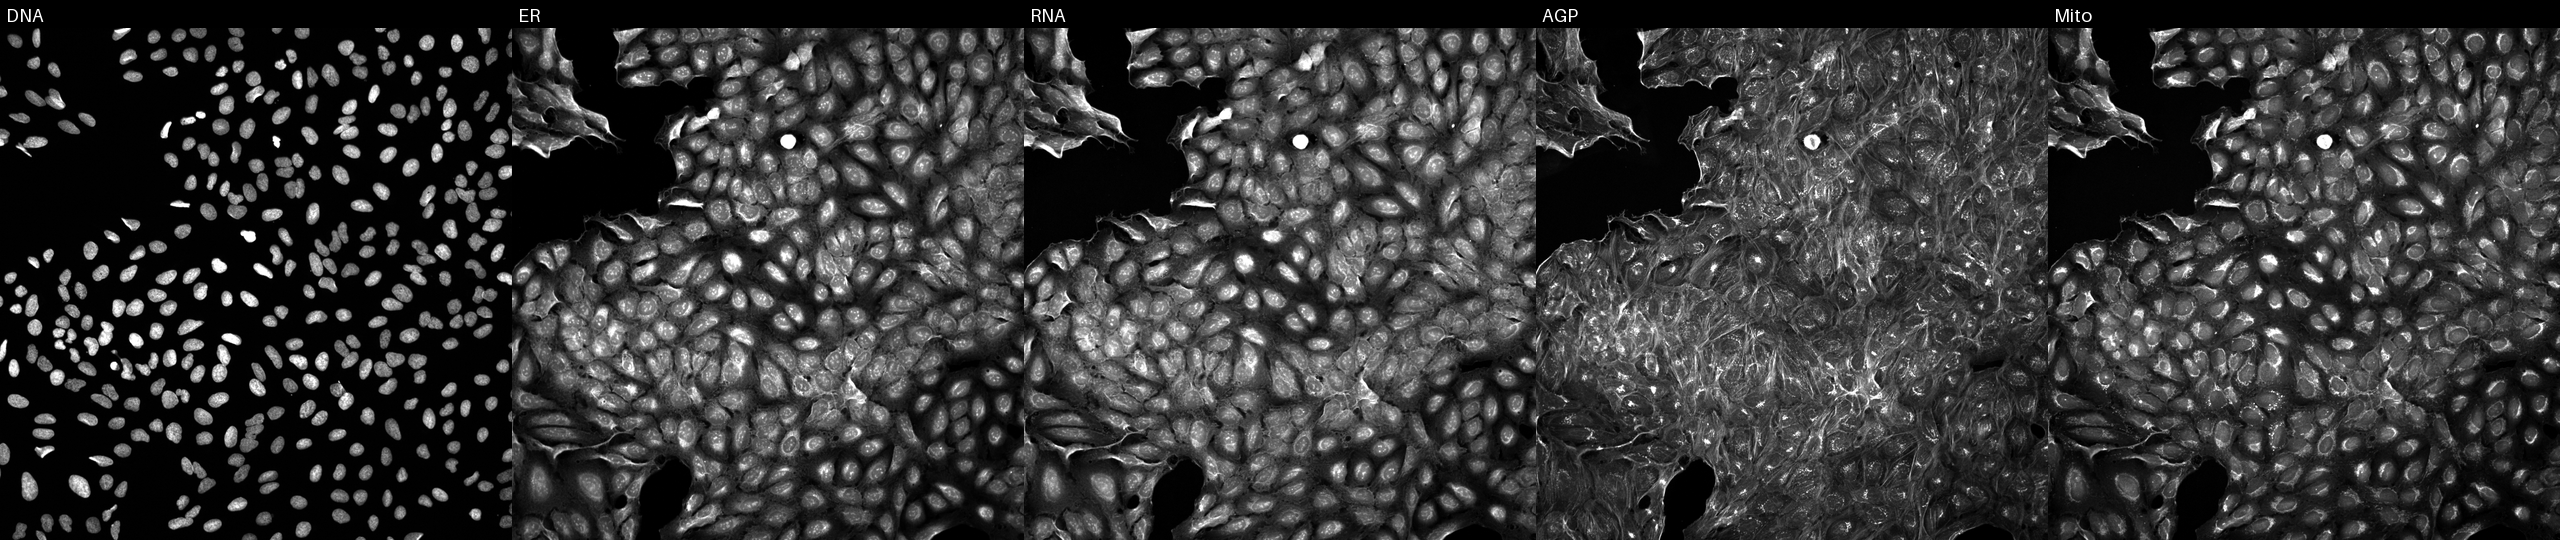
JUMP Cell Painting — COMPOUND plate. U2OS cells exposed to a small-molecule compound (InChIKey WOVJUYAWCGLGDY-UHFFFAOYSA-N). Panels show, left to right, DNA (nuclei); ER (endoplasmic reticulum); RNA (nucleoli and cytoplasmic RNA); AGP (actin cytoskeleton, Golgi, and plasma membrane); Mito (mitochondria). Source 5, plate APTJUM106, well J03.